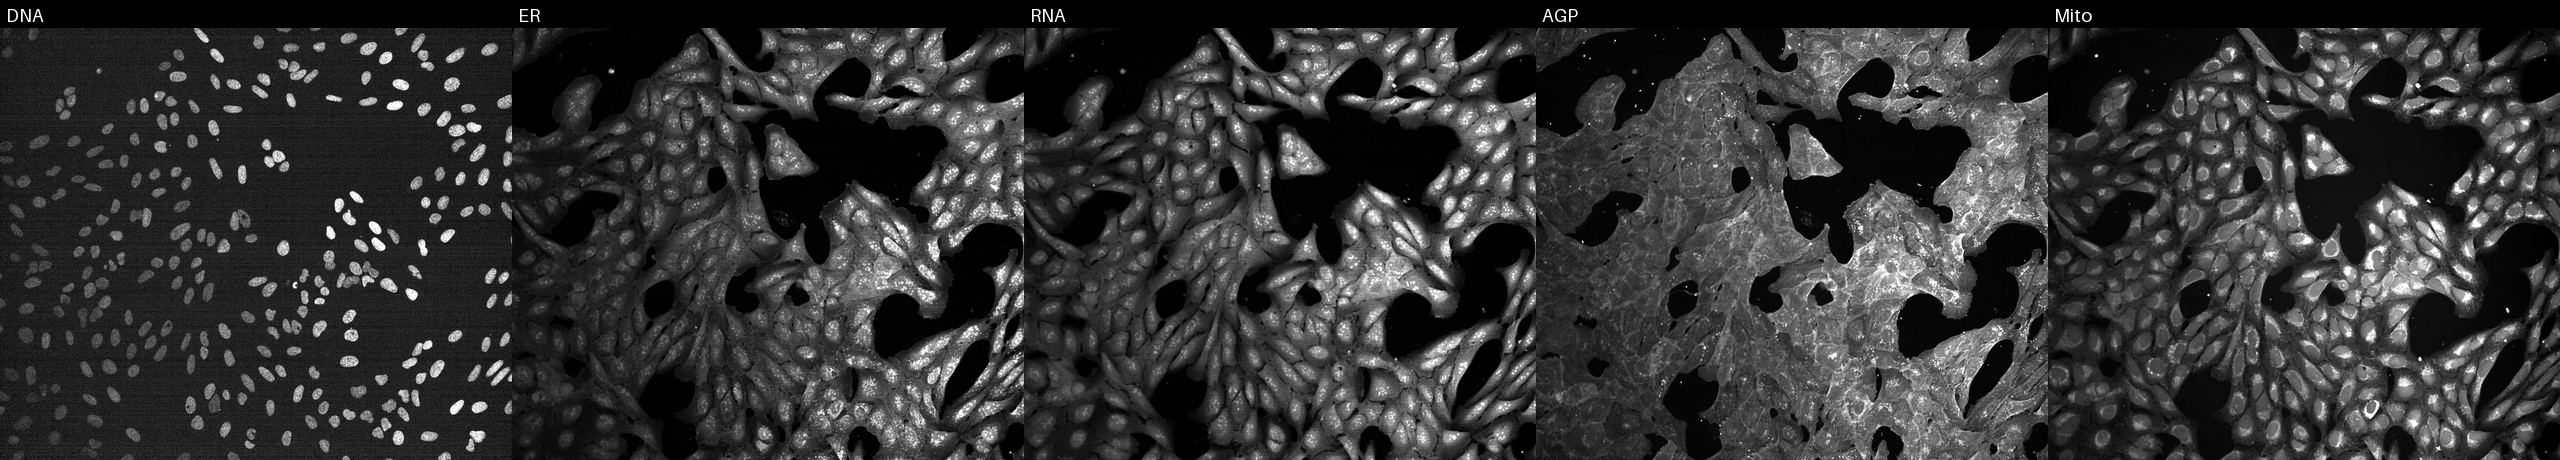
U2OS cells, Cell Painting assay, treated with a small-molecule compound (InChIKey XRVDGNKRPOAQTN-UHFFFAOYSA-N). Channels (left→right): DNA (nuclei); ER (endoplasmic reticulum); RNA (nucleoli and cytoplasmic RNA); AGP (actin cytoskeleton, Golgi, and plasma membrane); Mito (mitochondria). Each panel is percentile-stretched 16-bit fluorescence.